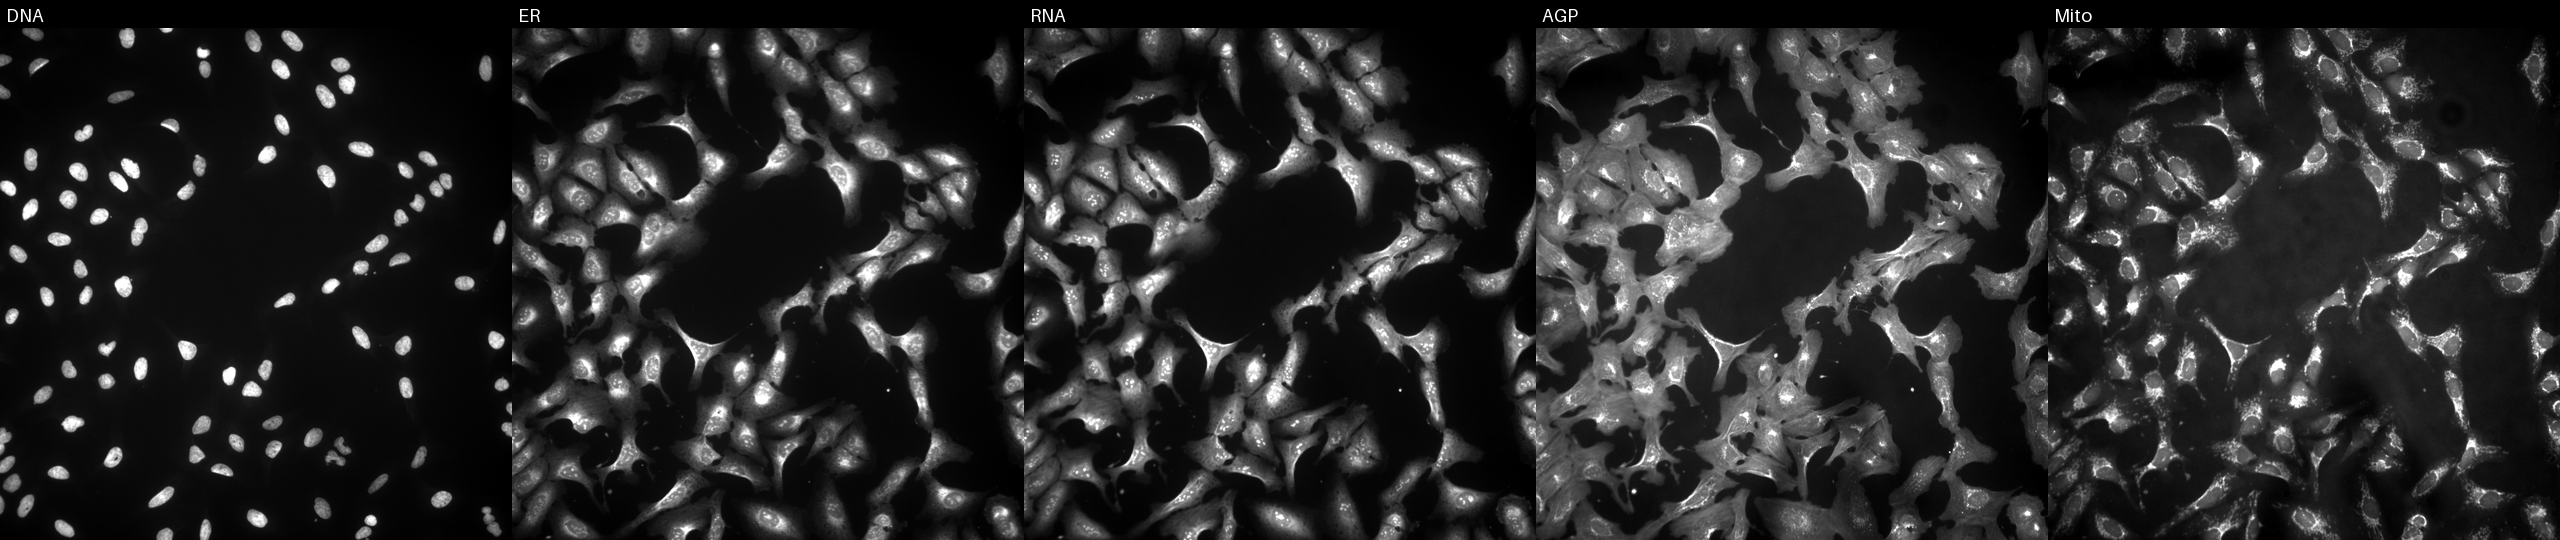
High-content fluorescence microscopy (Cell Painting). Cell line: U2OS. Perturbation: with IFIT2 overexpressed (ORF) (JUMP id JCP2022_906014). The five panels, left to right, show Hoechst 33342, concanavalin A, SYTO 14, phalloidin and WGA, MitoTracker. Source 4, plate BR00123506, well B17.